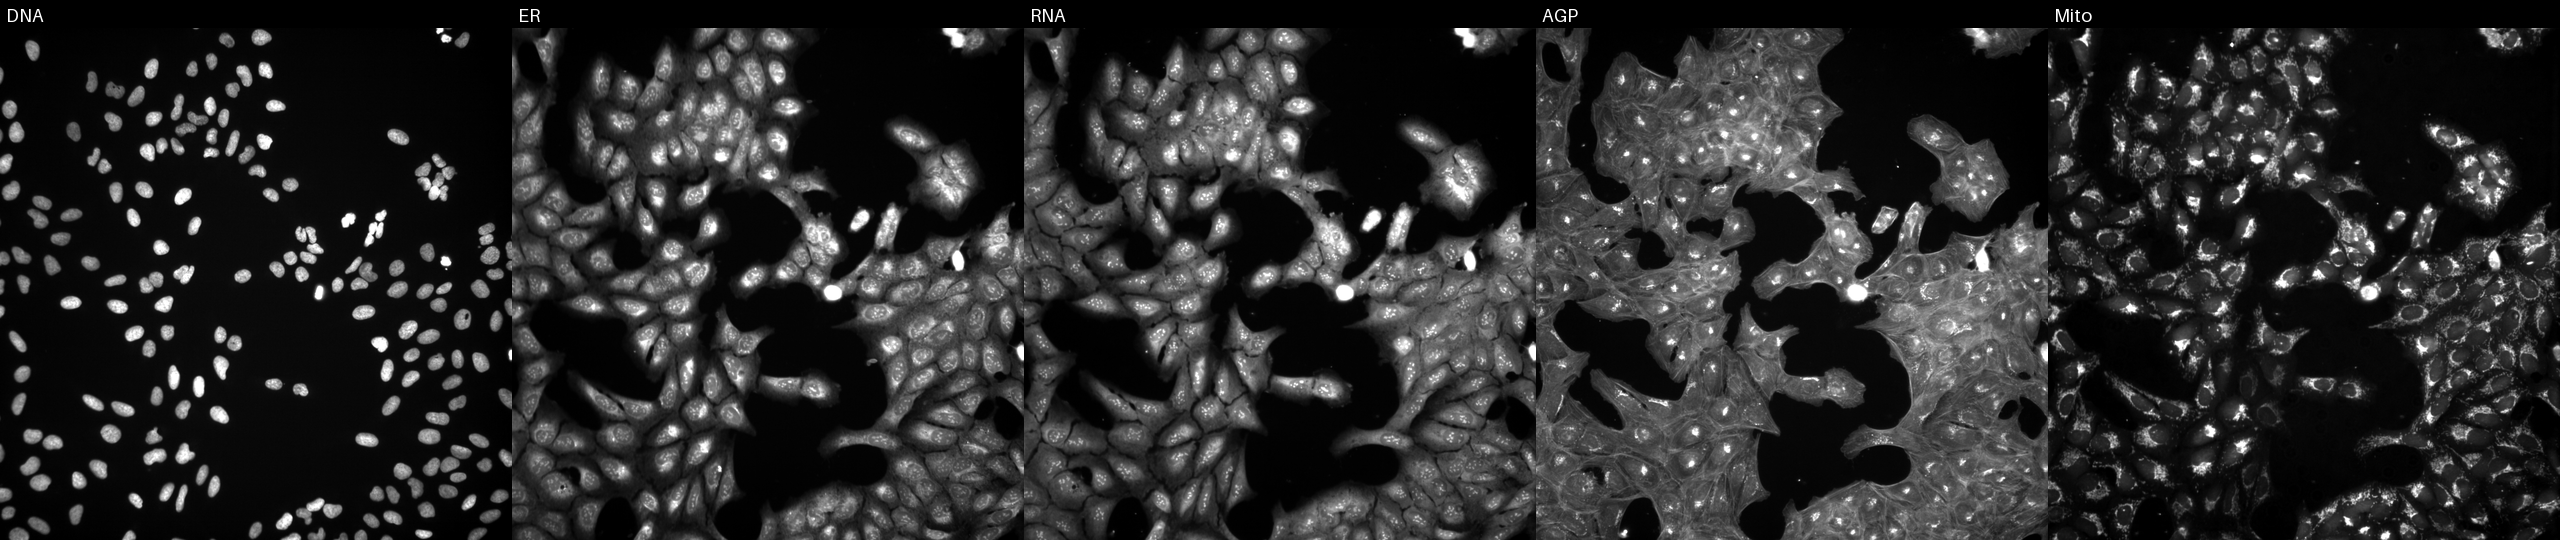
High-content fluorescence microscopy (Cell Painting). Cell line: U2OS. Perturbation: exposed to a small-molecule compound (InChIKey HCXQABQKCPITMD-UHFFFAOYSA-N) (JUMP id JCP2022_029403). Channels (left→right): DNA, ER, RNA, AGP, and Mito. Source 3, plate BR5867b3, well L20.